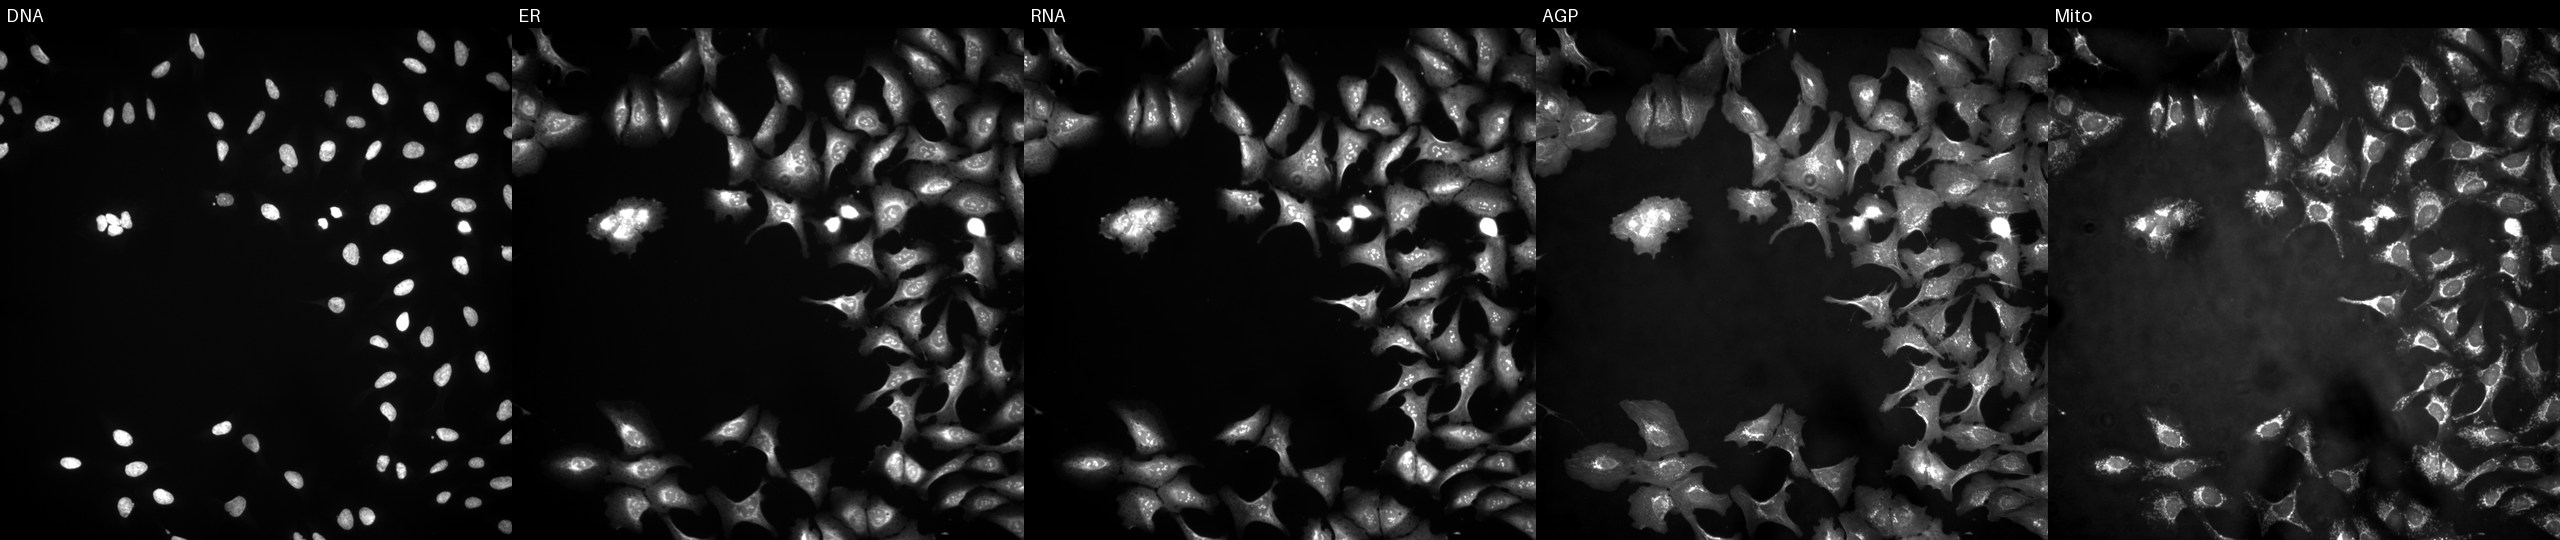
From left to right: DNA (nuclei); ER (endoplasmic reticulum); RNA (nucleoli and cytoplasmic RNA); AGP (actin cytoskeleton, Golgi, and plasma membrane); Mito (mitochondria). U2OS osteosarcoma cells overexpressing TRIM23 via ORF transduction. Cell Painting assay, JUMP-CP dataset. Source 4, plate BR00121543, well M08.